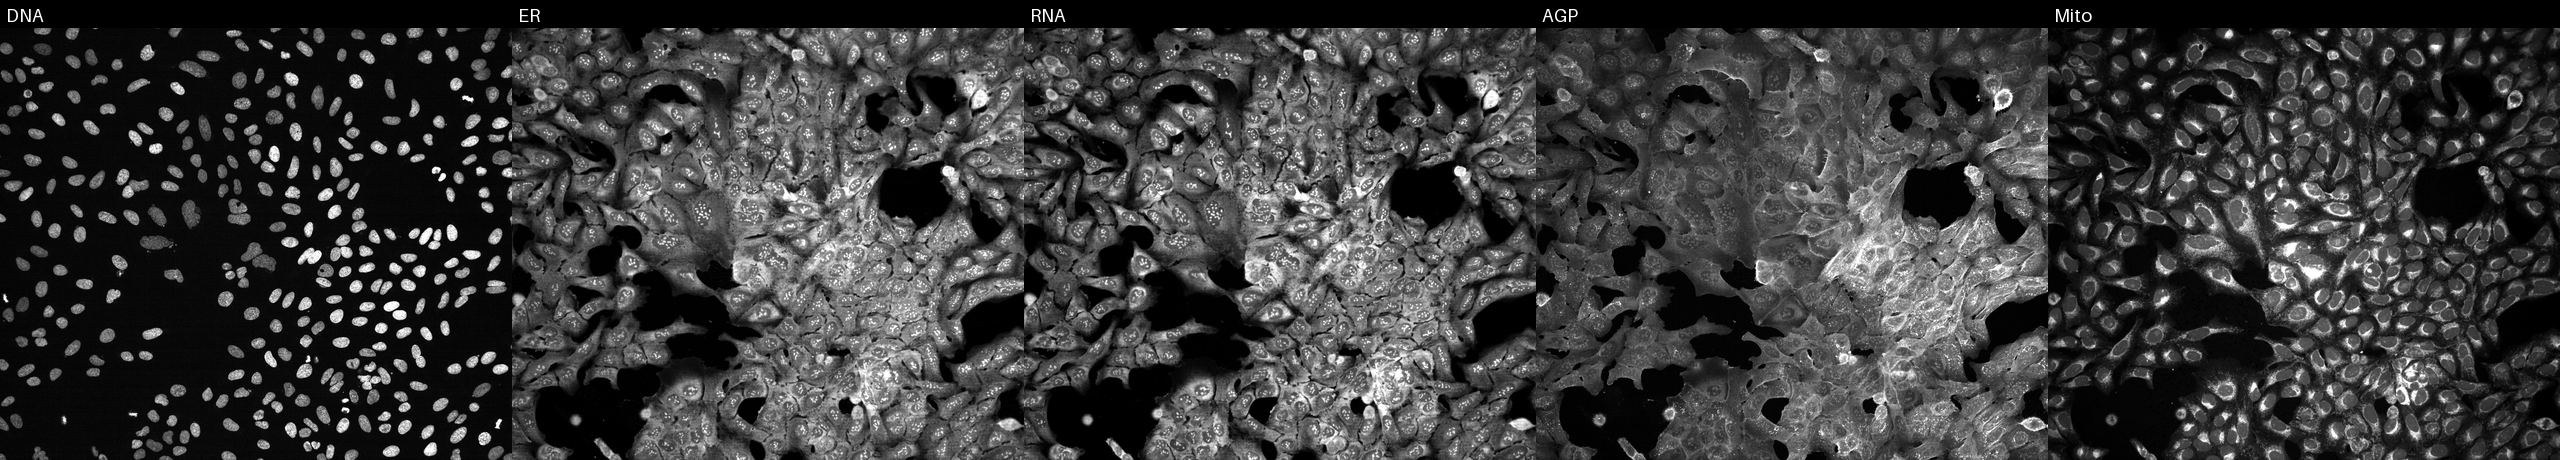
High-content fluorescence microscopy (Cell Painting). Cell line: U2OS. Perturbation: CRISPR-edited to disrupt NFATC1. The five panels, left to right, show DNA (nuclei); ER (endoplasmic reticulum); RNA (nucleoli and cytoplasmic RNA); AGP (actin cytoskeleton, Golgi, and plasma membrane); Mito (mitochondria).